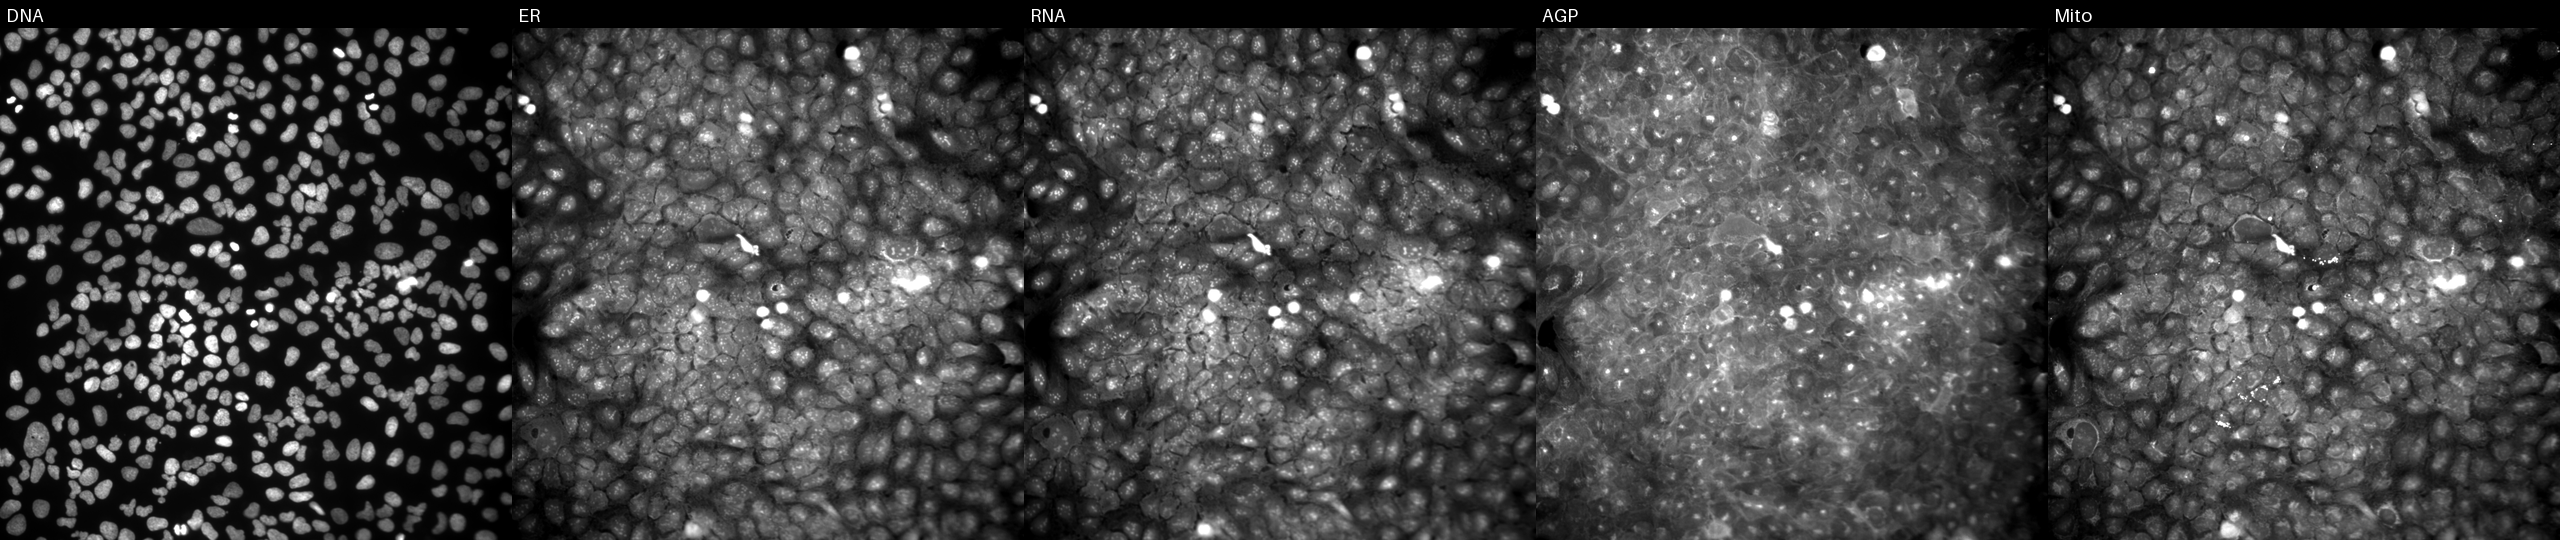
U2OS cells, Cell Painting assay, perturbed with a small-molecule compound (InChIKey GTDVSULTIPQKCH-UHFFFAOYSA-N) (JUMP id JCP2022_027605). Panels show, left to right, DNA (nuclei); ER (endoplasmic reticulum); RNA (nucleoli and cytoplasmic RNA); AGP (actin cytoskeleton, Golgi, and plasma membrane); Mito (mitochondria). Each panel is percentile-stretched 16-bit fluorescence.